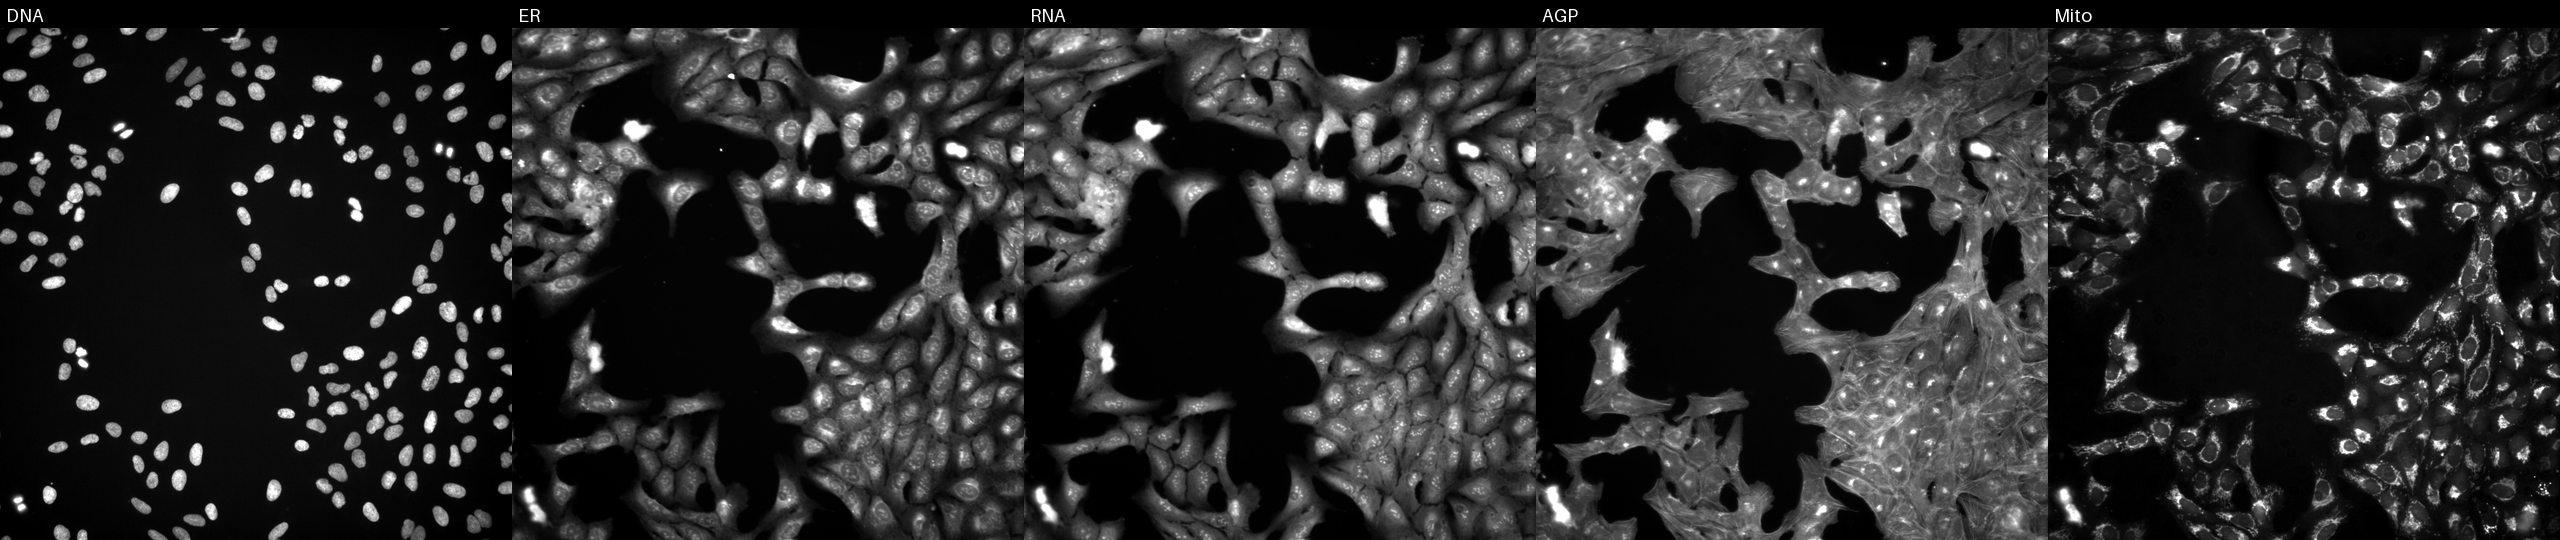
U2OS cells, Cell Painting assay, exposed to a small-molecule compound. Channels (left→right): Hoechst 33342, concanavalin A, SYTO 14, phalloidin and WGA, MitoTracker. Each panel is percentile-stretched 16-bit fluorescence. Source 3, plate JCPQC053, well G08.